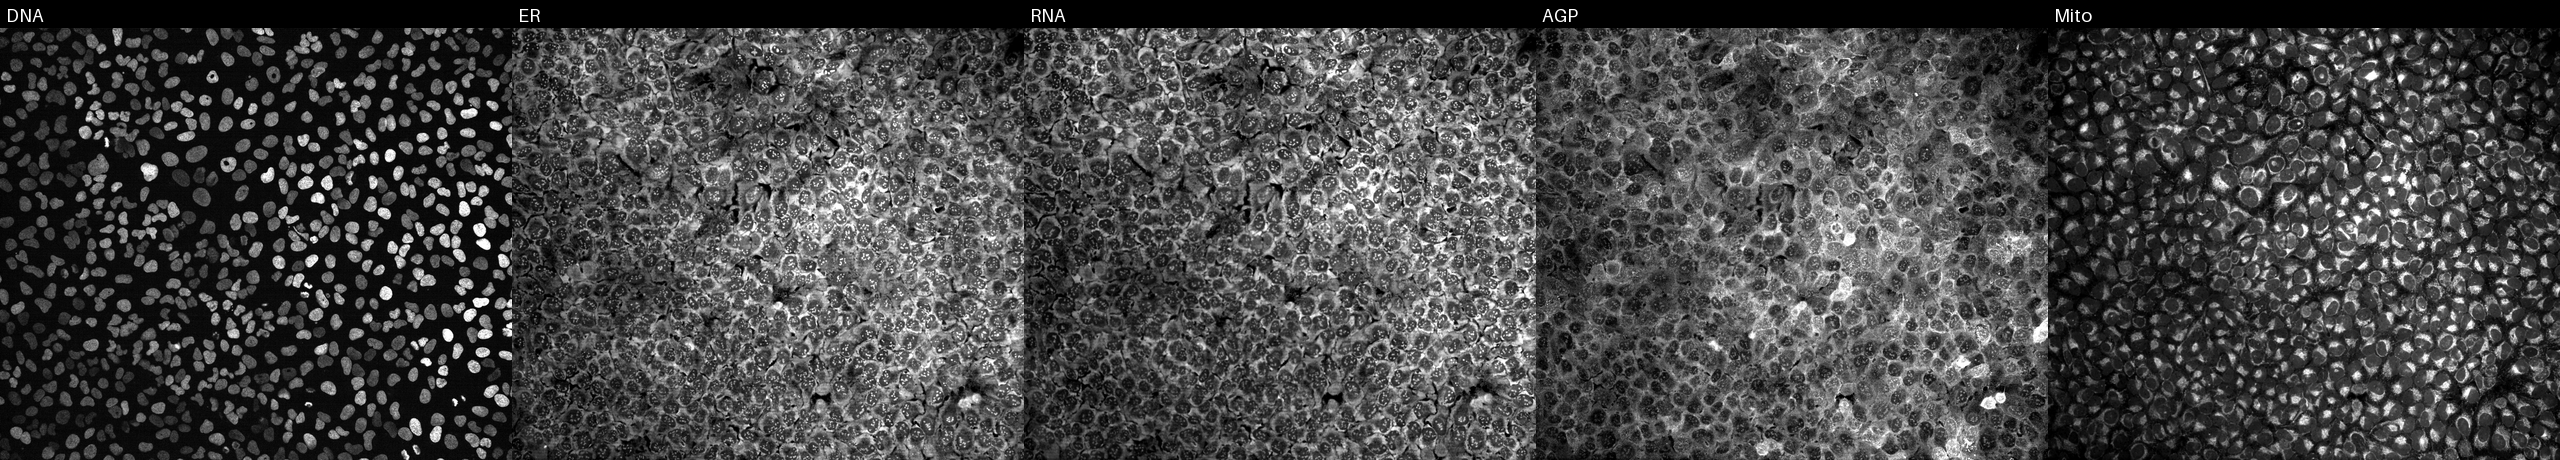
This image strip shows the five Cell Painting channels for a single field of U2OS cells treated with DMSO vehicle only (negative control). Channels (left→right): DNA (nuclei); ER (endoplasmic reticulum); RNA (nucleoli and cytoplasmic RNA); AGP (actin cytoskeleton, Golgi, and plasma membrane); Mito (mitochondria). Source 13, plate CP-CC9-R4-03, well L02.